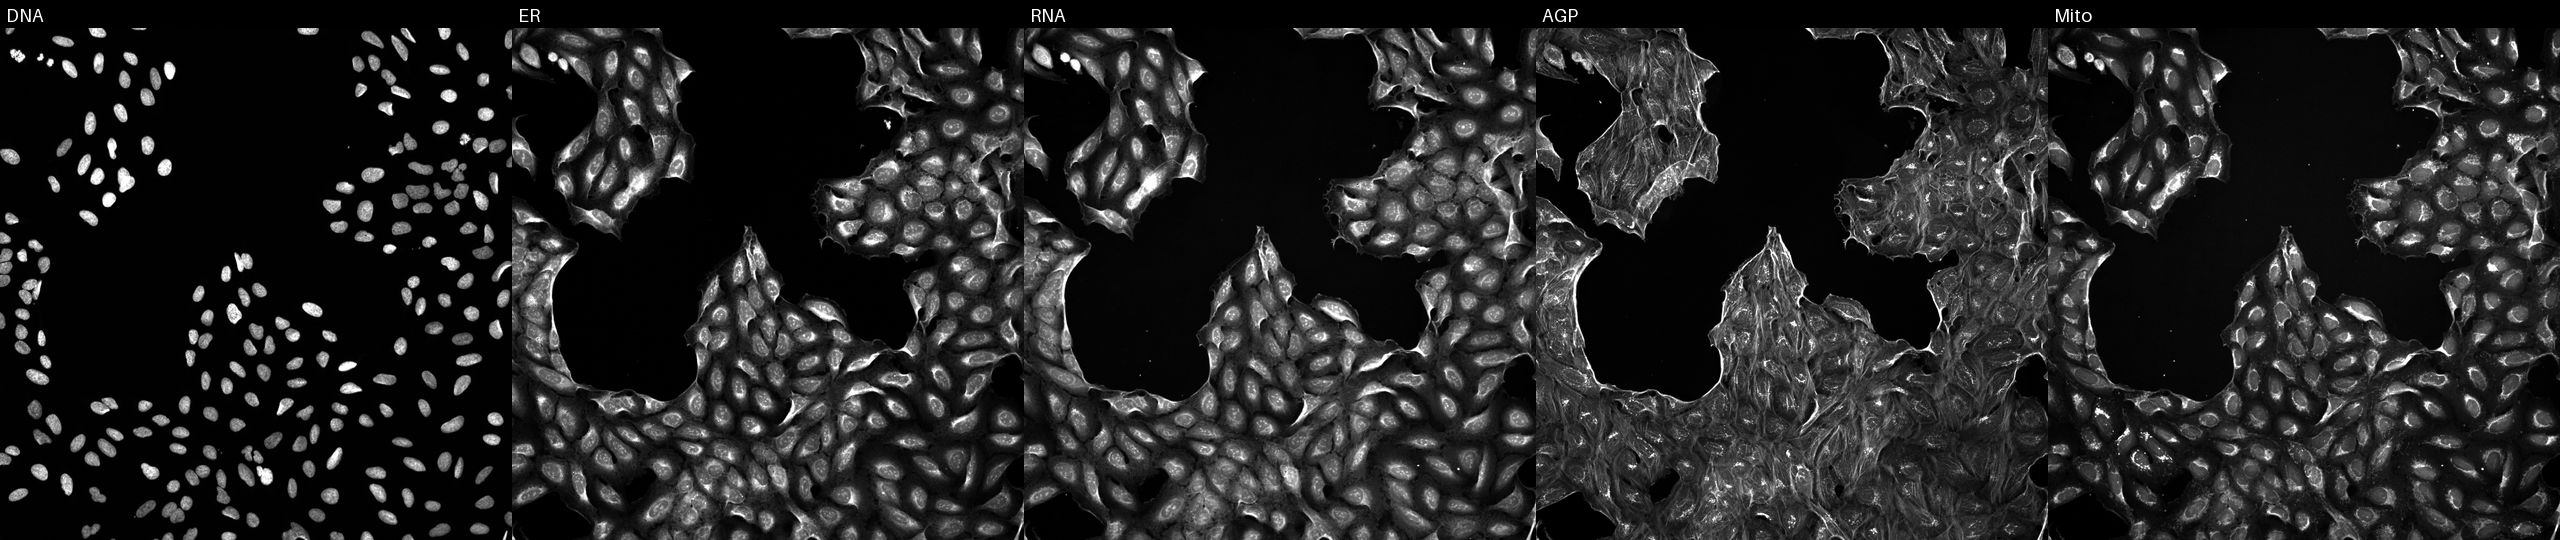
This image strip shows the five Cell Painting channels for a single field of U2OS cells exposed to a small-molecule compound (InChIKey MENNDDDTIIZDDN-UHFFFAOYSA-N). The five panels, left to right, show DNA (nuclei); ER (endoplasmic reticulum); RNA (nucleoli and cytoplasmic RNA); AGP (actin cytoskeleton, Golgi, and plasma membrane); Mito (mitochondria). Source 5, plate ACPJUM032, well O01.